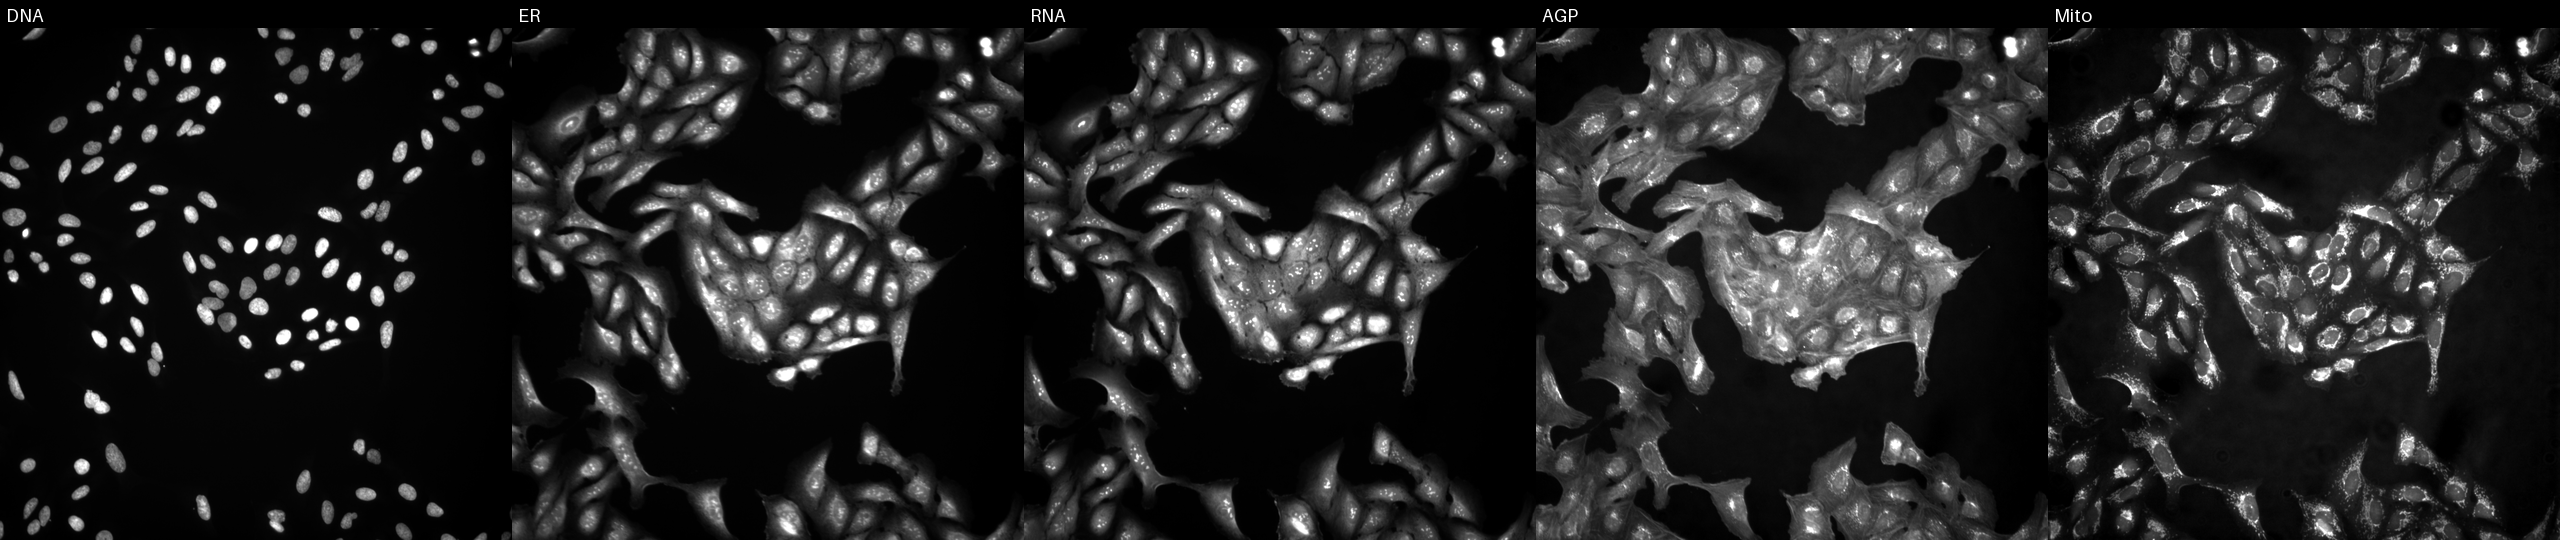
Five-channel Cell Painting image of U2OS cells in an empty control well (no perturbation). The five panels, left to right, show Hoechst 33342, concanavalin A, SYTO 14, phalloidin and WGA, MitoTracker.